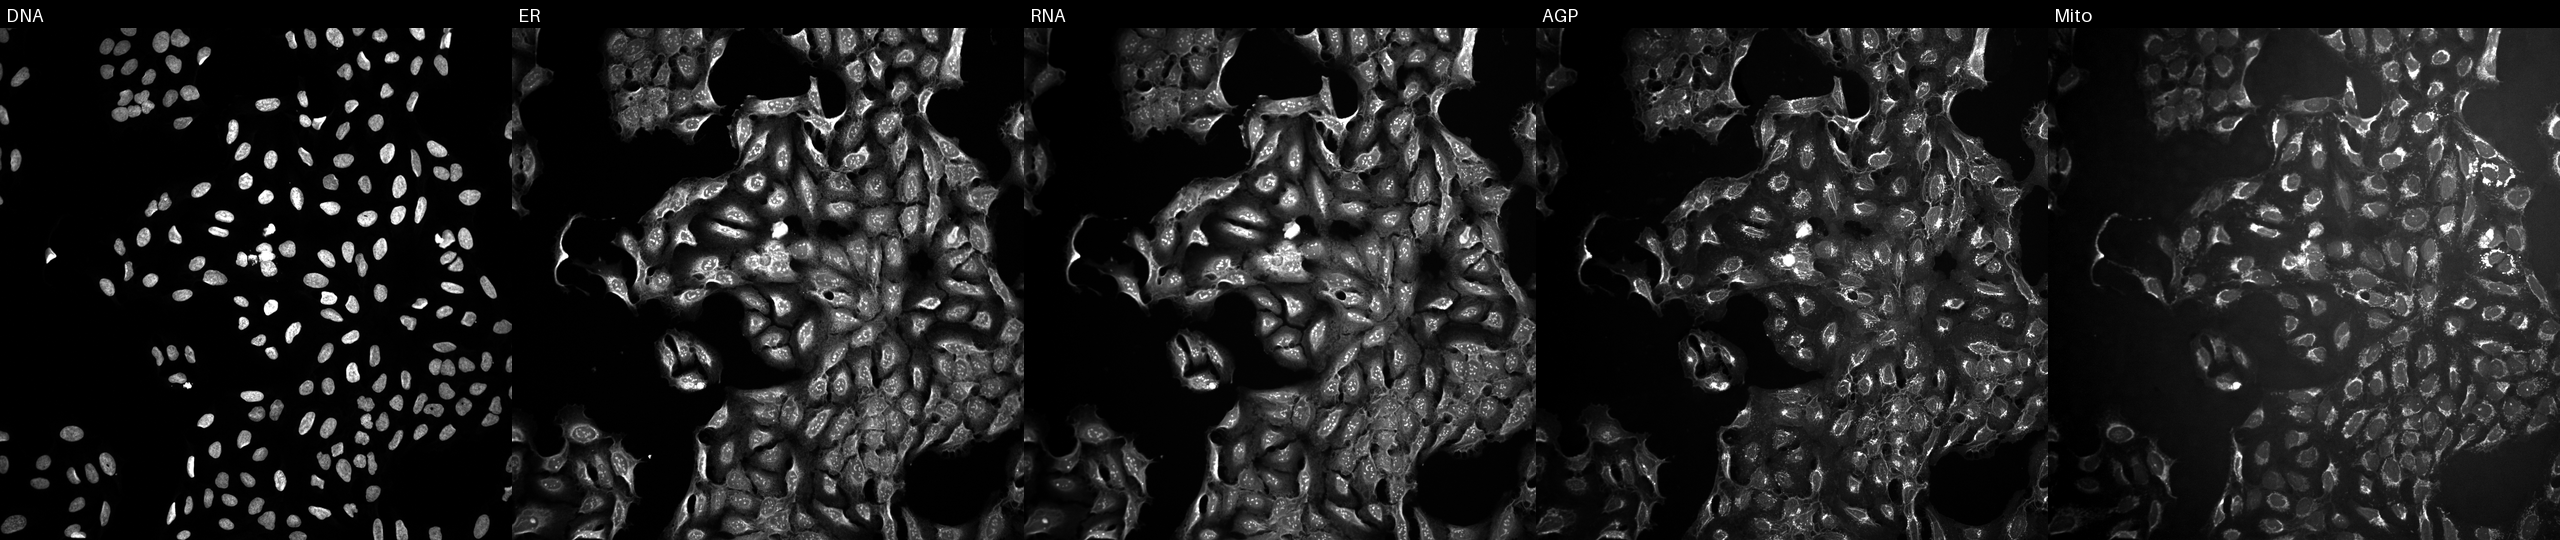
JUMP Cell Painting — TARGET2 plate. U2OS cells exposed to a small-molecule compound (InChIKey JDVVGAQPNNXQDW-UHFFFAOYSA-N) (JUMP id JCP2022_039116). The five panels, left to right, show Hoechst 33342, concanavalin A, SYTO 14, phalloidin and WGA, MitoTracker. Source 10, plate Dest210803-153958, well N21.